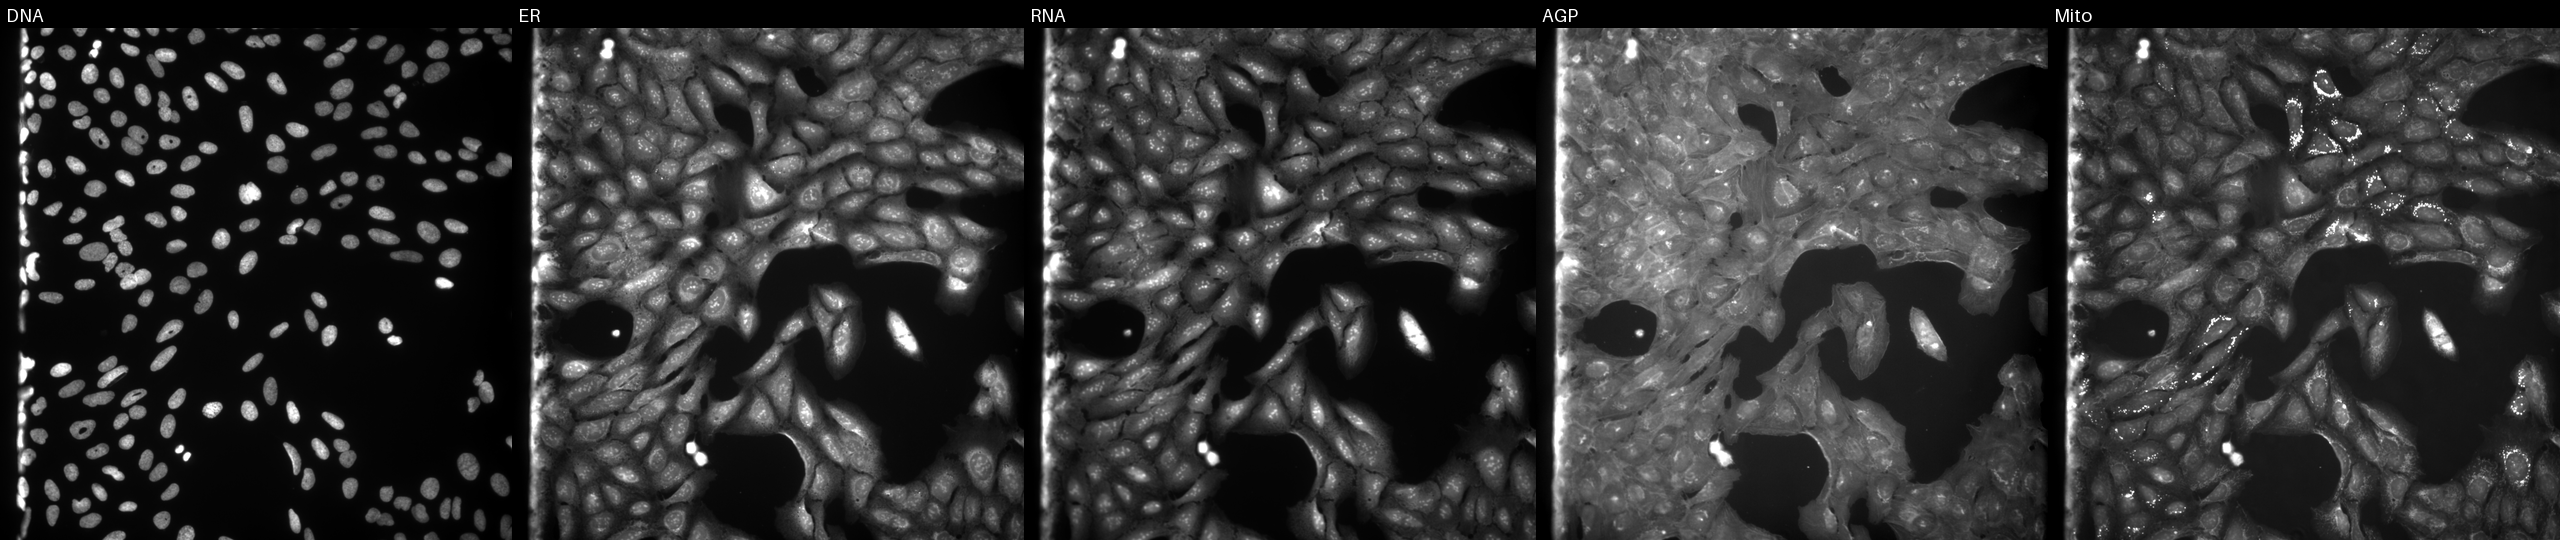
U2OS cells, Cell Painting assay, perturbed with a small-molecule compound (InChIKey SNDKJCNAMXPNBX-UHFFFAOYSA-N) (JUMP id JCP2022_084326). From left to right: Hoechst 33342, concanavalin A, SYTO 14, phalloidin and WGA, MitoTracker. Each panel is percentile-stretched 16-bit fluorescence.